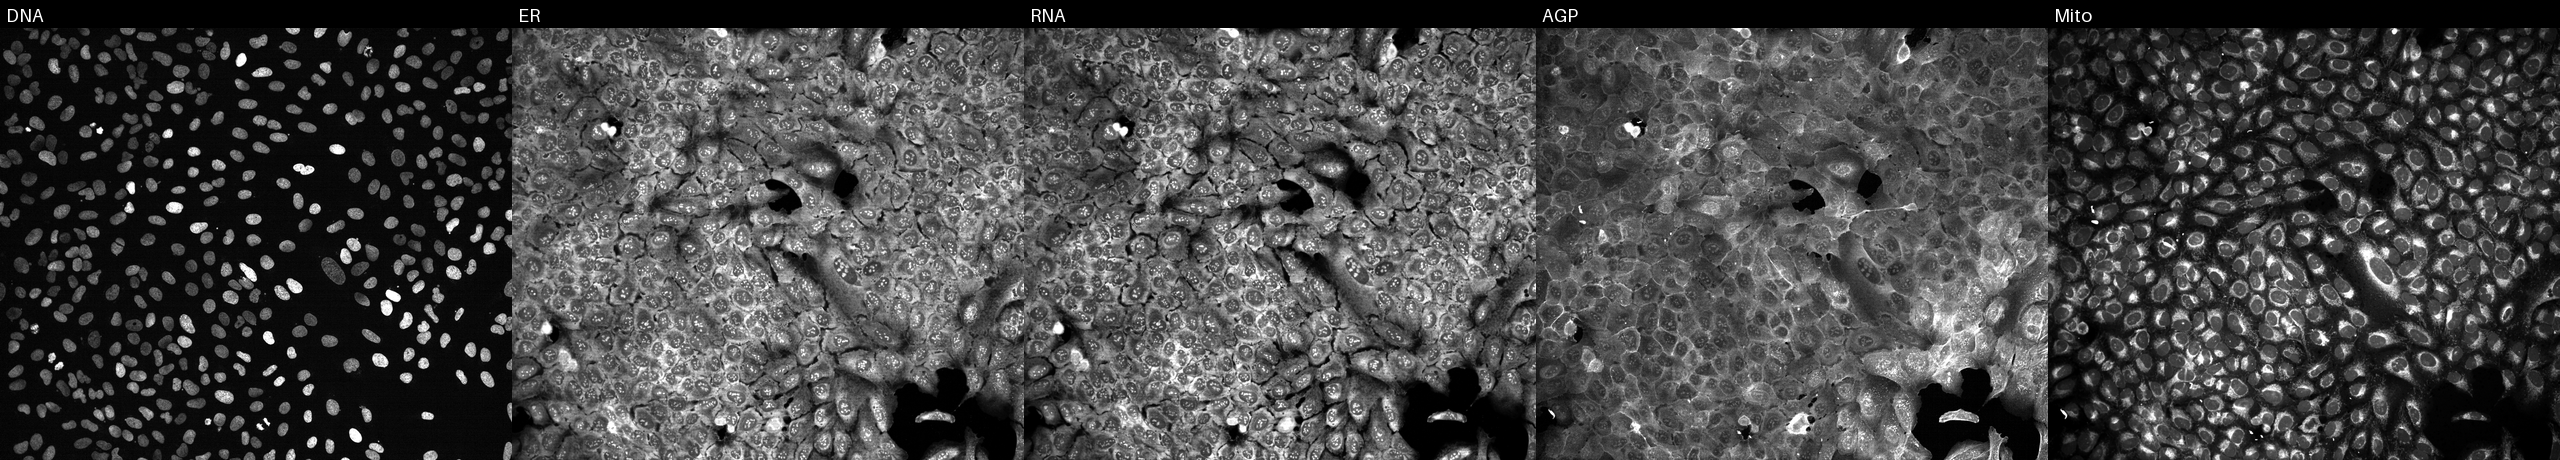
Channels (left→right): DNA (nuclei); ER (endoplasmic reticulum); RNA (nucleoli and cytoplasmic RNA); AGP (actin cytoskeleton, Golgi, and plasma membrane); Mito (mitochondria). U2OS osteosarcoma cells following CRISPR knockout of AARSD1 (JUMP id JCP2022_800013). Cell Painting assay, JUMP-CP dataset.